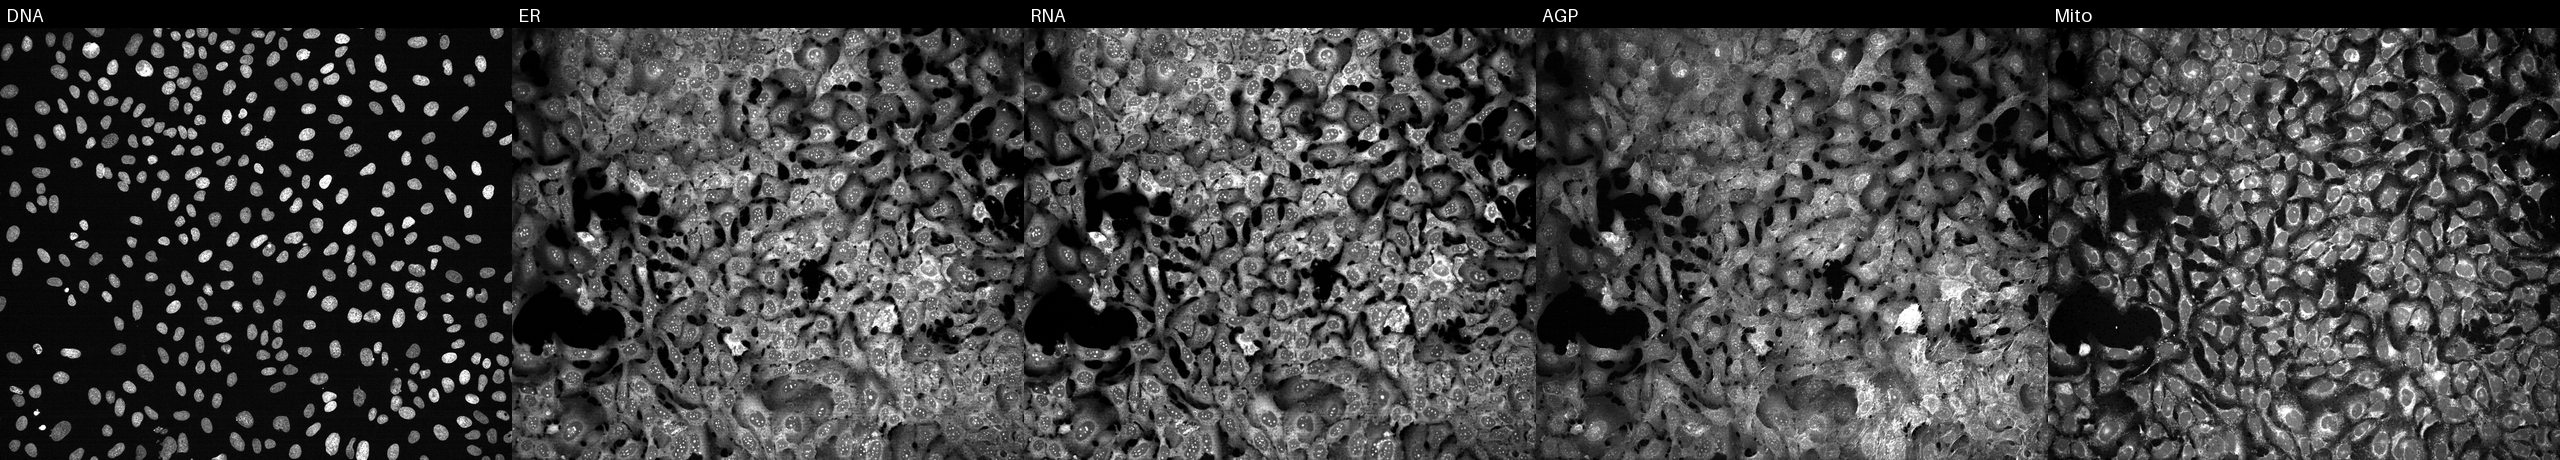
Five-channel Cell Painting image of U2OS cells exposed to the positive-control compound FK-866. Panels show, left to right, DNA, ER, RNA, AGP, and Mito.